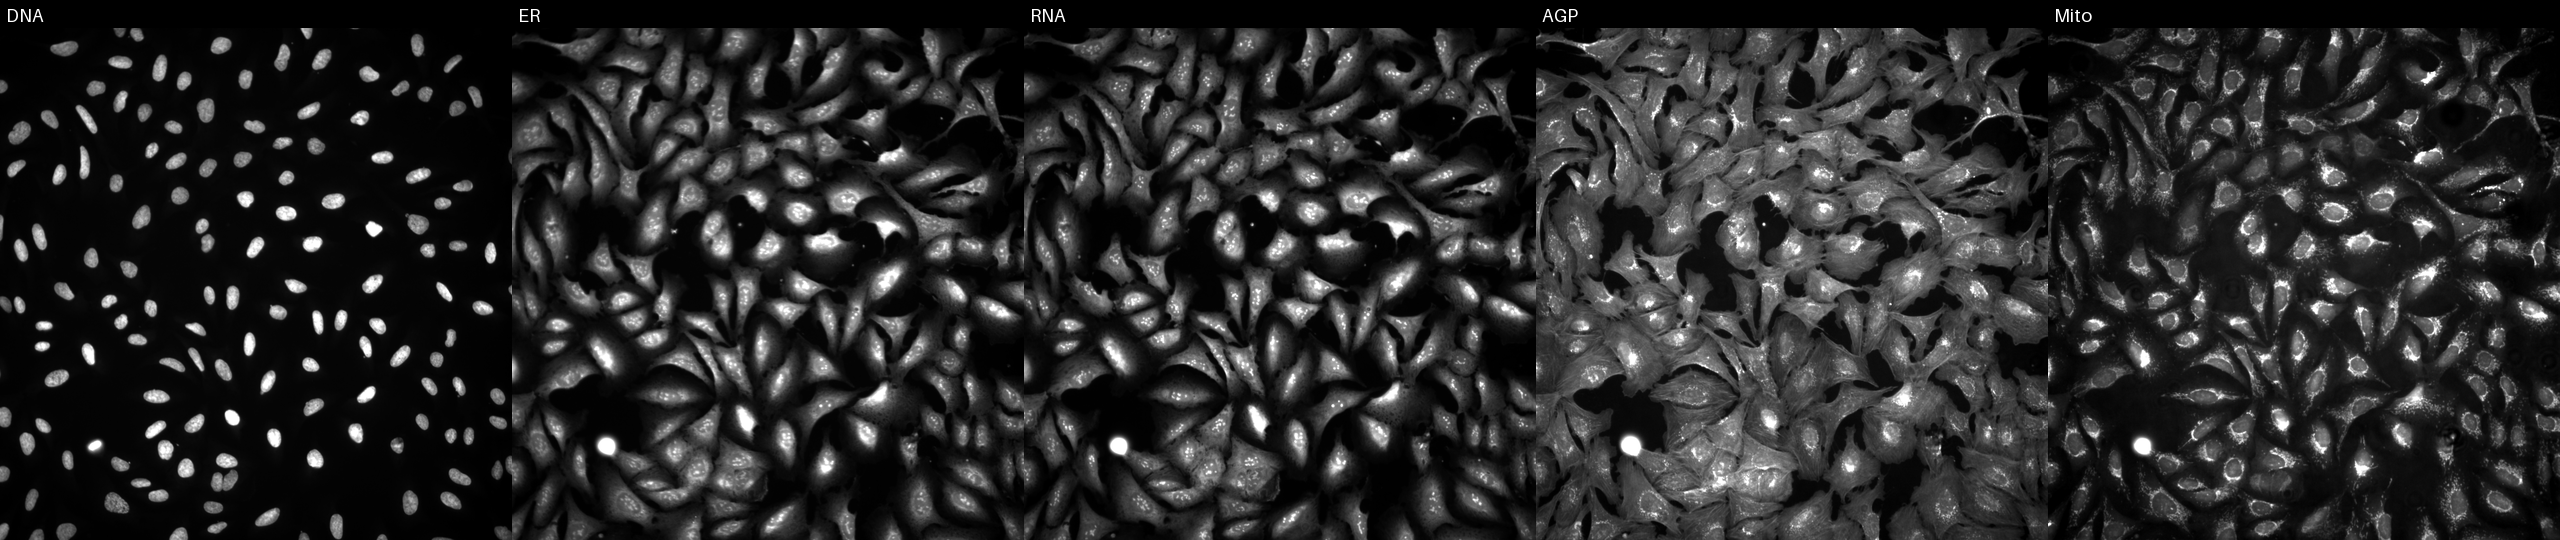
Channels (left→right): DNA, ER, RNA, AGP, and Mito. U2OS osteosarcoma cells transduced with an ORF construct for KDR. Cell Painting assay, JUMP-CP dataset.